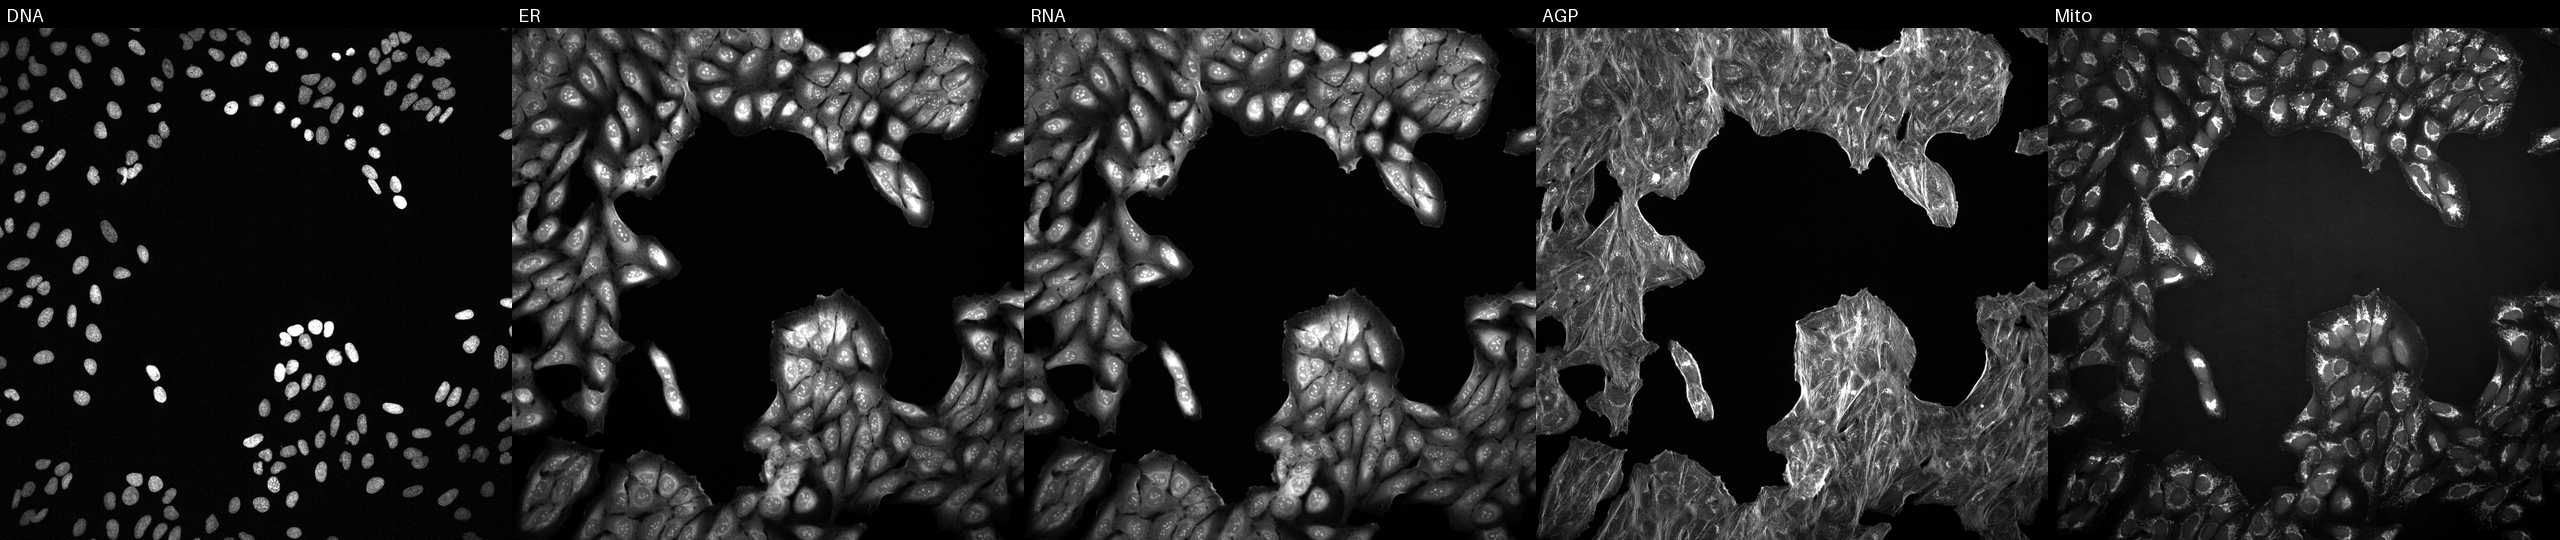
Panels show, left to right, Hoechst 33342, concanavalin A, SYTO 14, phalloidin and WGA, MitoTracker. U2OS osteosarcoma cells treated with a small-molecule compound (JUMP id JCP2022_093239). Cell Painting assay, JUMP-CP dataset. Source 2, plate 1053601763, well G11.